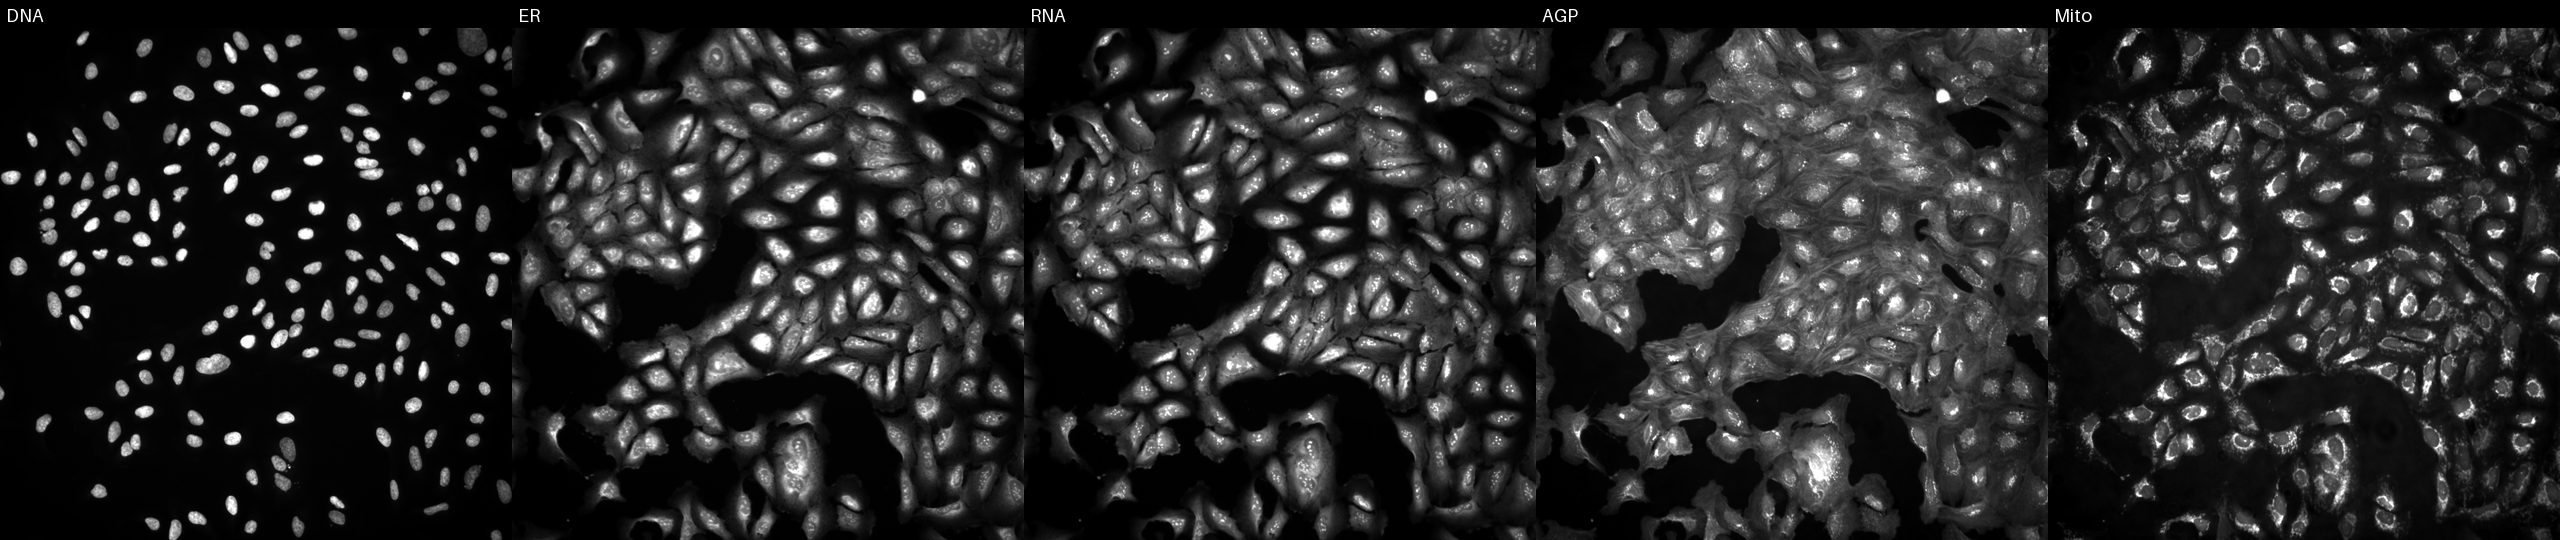
JUMP Cell Painting — ORF plate. U2OS cells in an empty control well (no perturbation). Panels show, left to right, DNA (nuclei); ER (endoplasmic reticulum); RNA (nucleoli and cytoplasmic RNA); AGP (actin cytoskeleton, Golgi, and plasma membrane); Mito (mitochondria). Source 4, plate BR00124793, well K06.